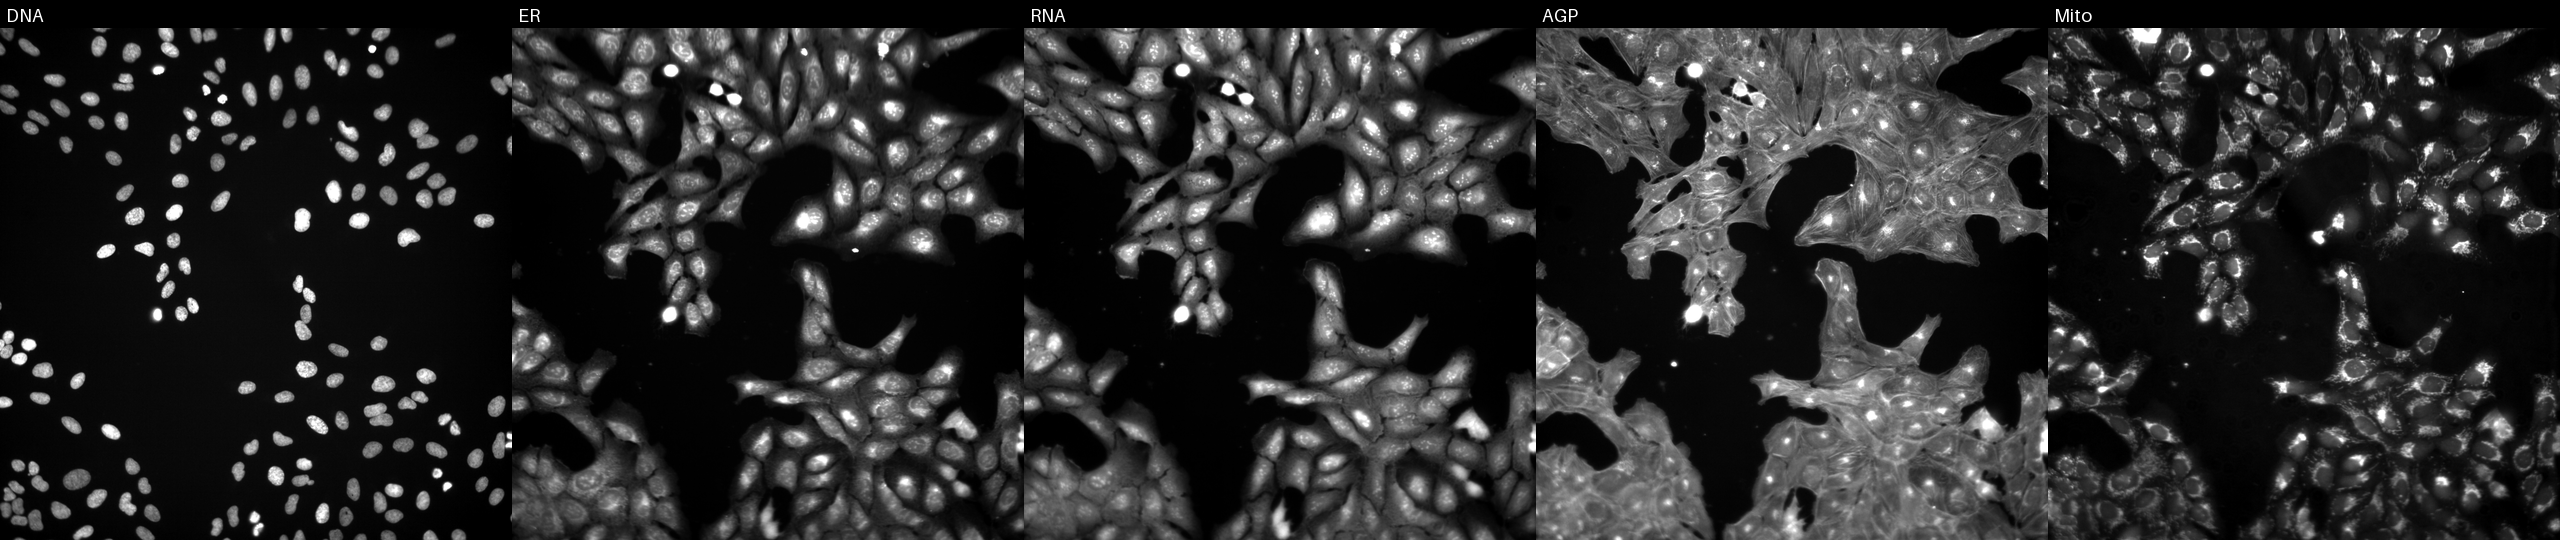
High-content fluorescence microscopy (Cell Painting). Cell line: U2OS. Perturbation: perturbed with a small-molecule compound (InChIKey YGSDEFSMJLZEOE-UHFFFAOYSA-N) (JUMP id JCP2022_108326). The five panels, left to right, show Hoechst 33342, concanavalin A, SYTO 14, phalloidin and WGA, MitoTracker. Source 3, plate JCPQC053, well A04.